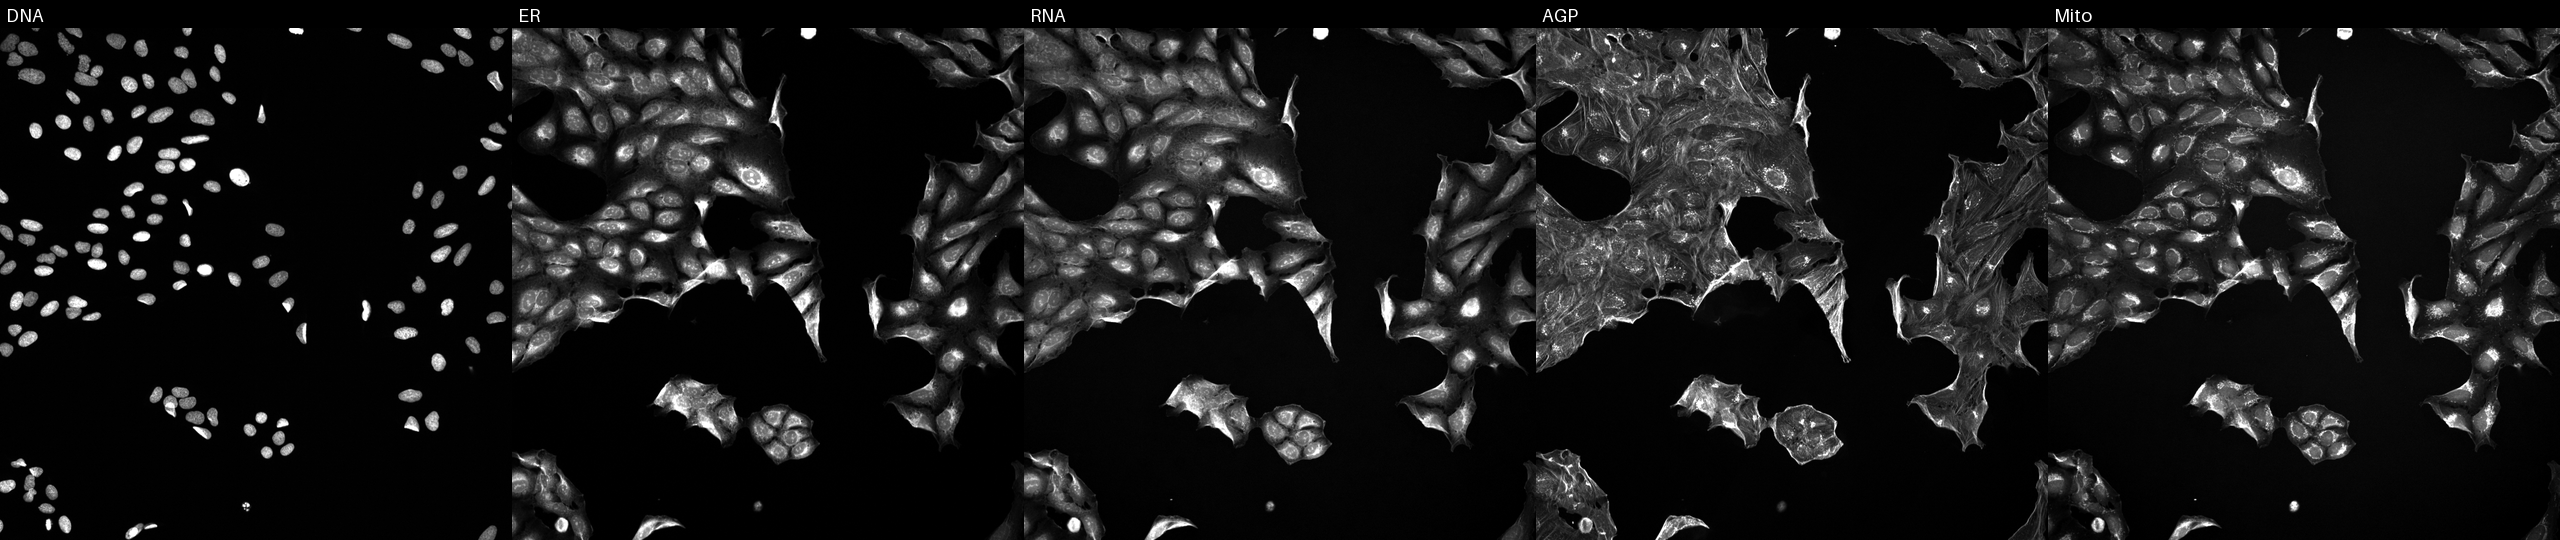
From left to right: DNA (nuclei); ER (endoplasmic reticulum); RNA (nucleoli and cytoplasmic RNA); AGP (actin cytoskeleton, Golgi, and plasma membrane); Mito (mitochondria). U2OS osteosarcoma cells treated with a small-molecule compound. Cell Painting assay, JUMP-CP dataset. Source 5, plate ACPJUM012, well A15.